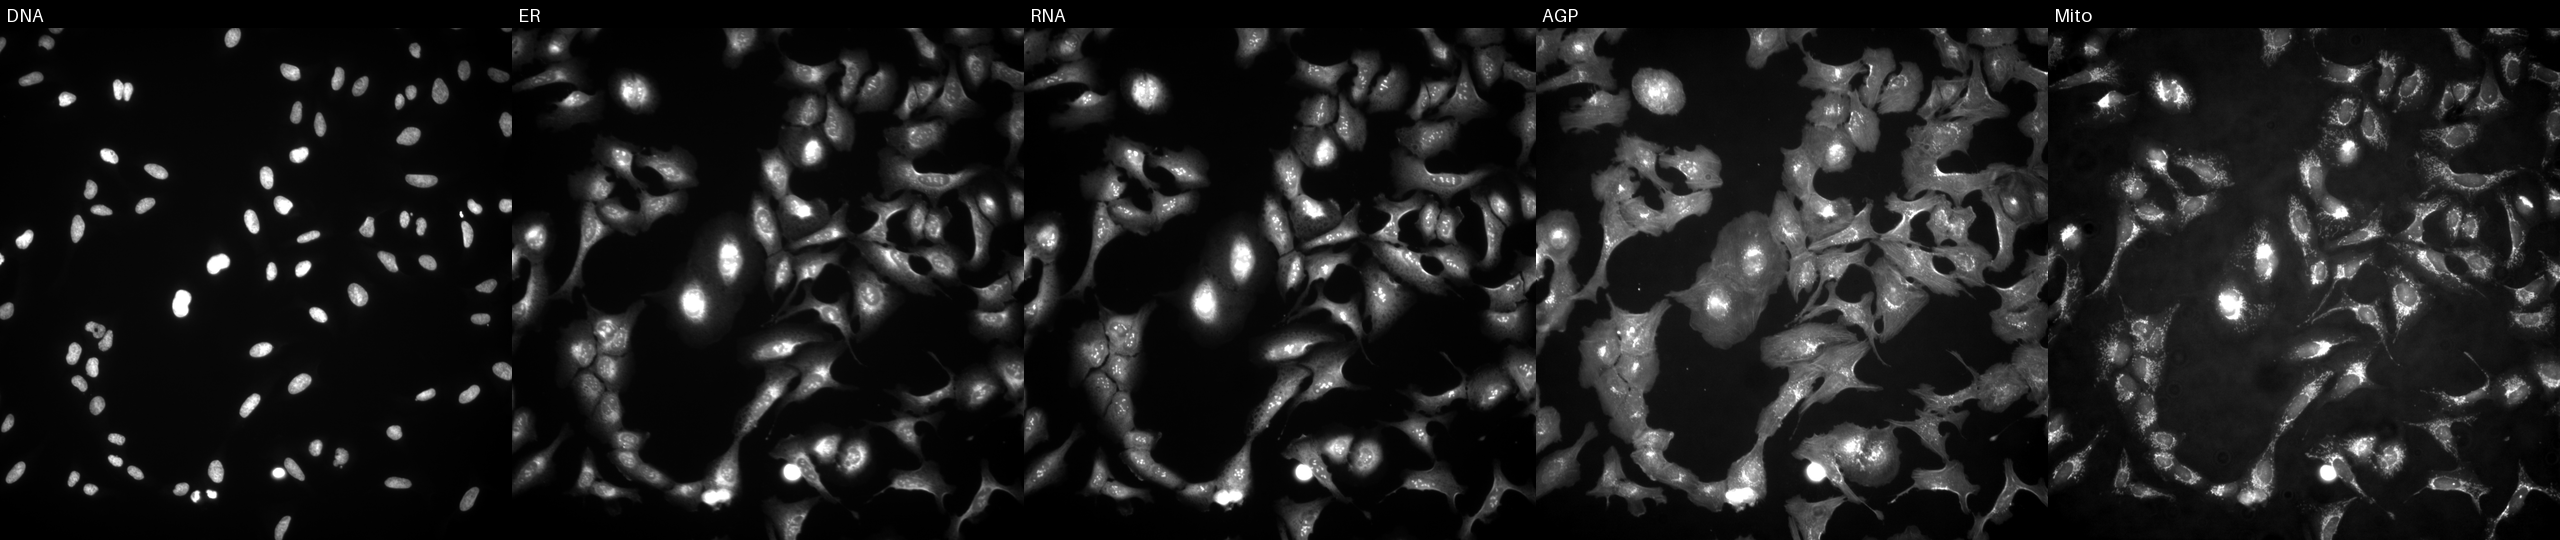
Five-channel Cell Painting image of U2OS cells overexpressing SINHCAF via ORF transduction. Channels (left→right): Hoechst 33342, concanavalin A, SYTO 14, phalloidin and WGA, MitoTracker.